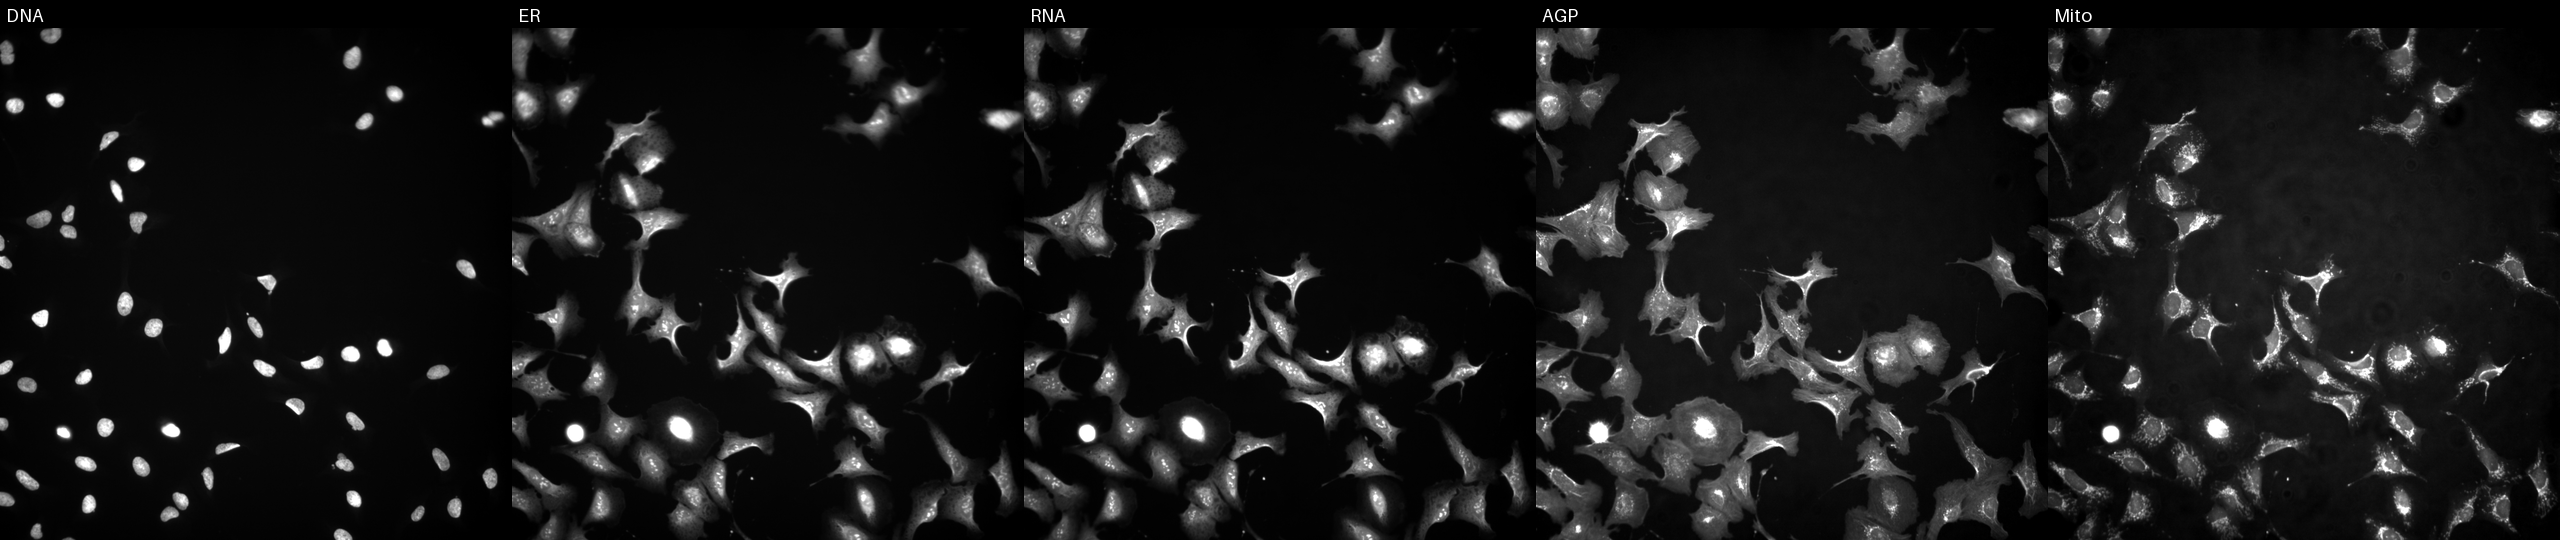
Channels (left→right): Hoechst 33342, concanavalin A, SYTO 14, phalloidin and WGA, MitoTracker. U2OS osteosarcoma cells with ZNF460 overexpressed (ORF). Cell Painting assay, JUMP-CP dataset. Source 4, plate BR00117035, well C15.